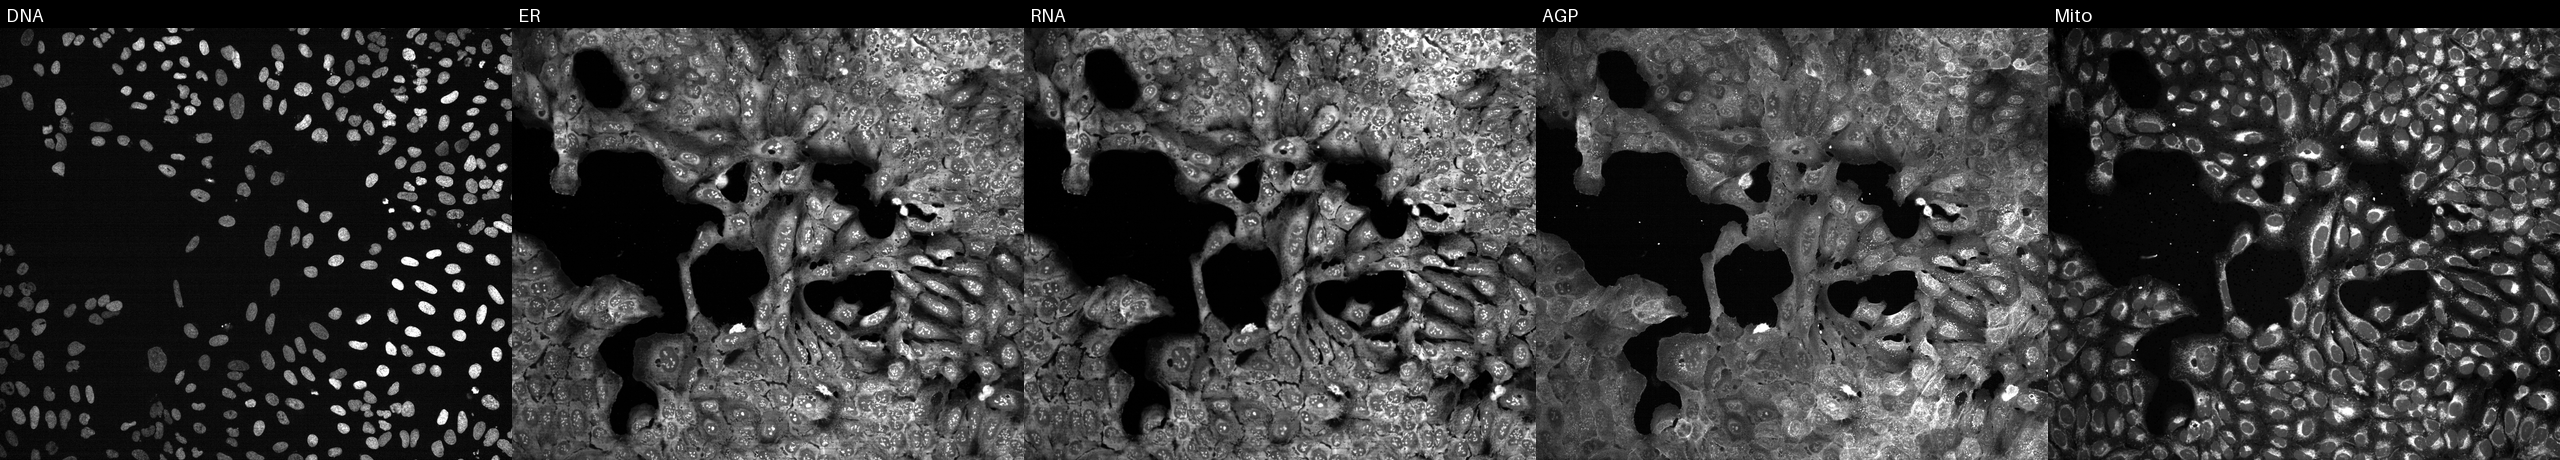
This image strip shows the five Cell Painting channels for a single field of U2OS cells following CRISPR knockout of AHSA1. The five panels, left to right, show DNA (nuclei); ER (endoplasmic reticulum); RNA (nucleoli and cytoplasmic RNA); AGP (actin cytoskeleton, Golgi, and plasma membrane); Mito (mitochondria).